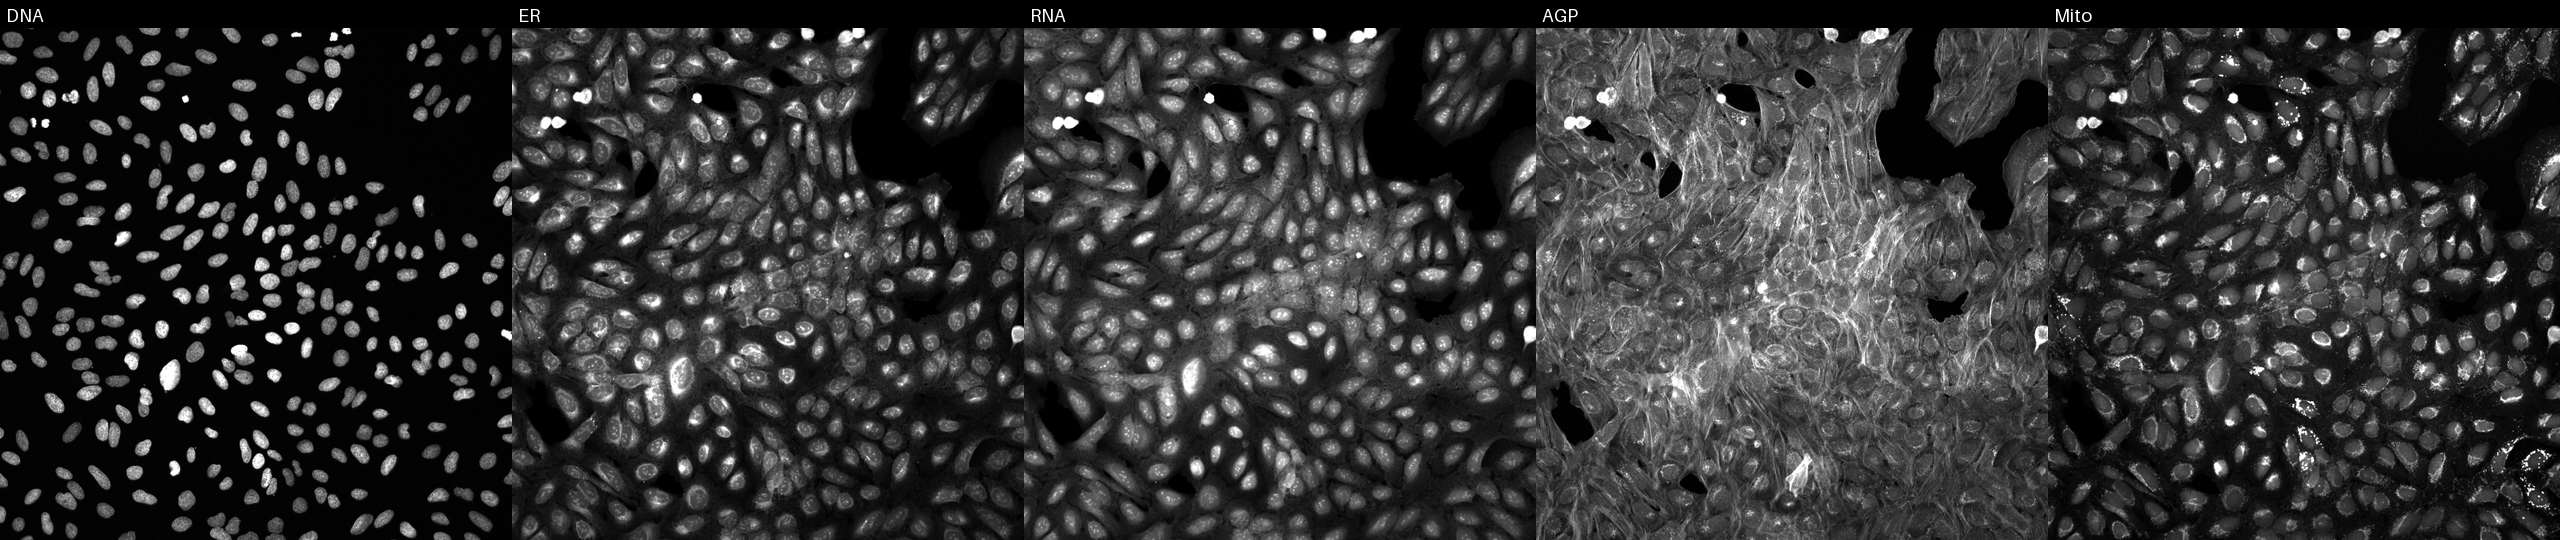
U2OS cells, Cell Painting assay, exposed to a small-molecule compound [SMILES: O=C(O)c1ccccc1O]. The five panels, left to right, show Hoechst 33342, concanavalin A, SYTO 14, phalloidin and WGA, MitoTracker. Each panel is percentile-stretched 16-bit fluorescence.